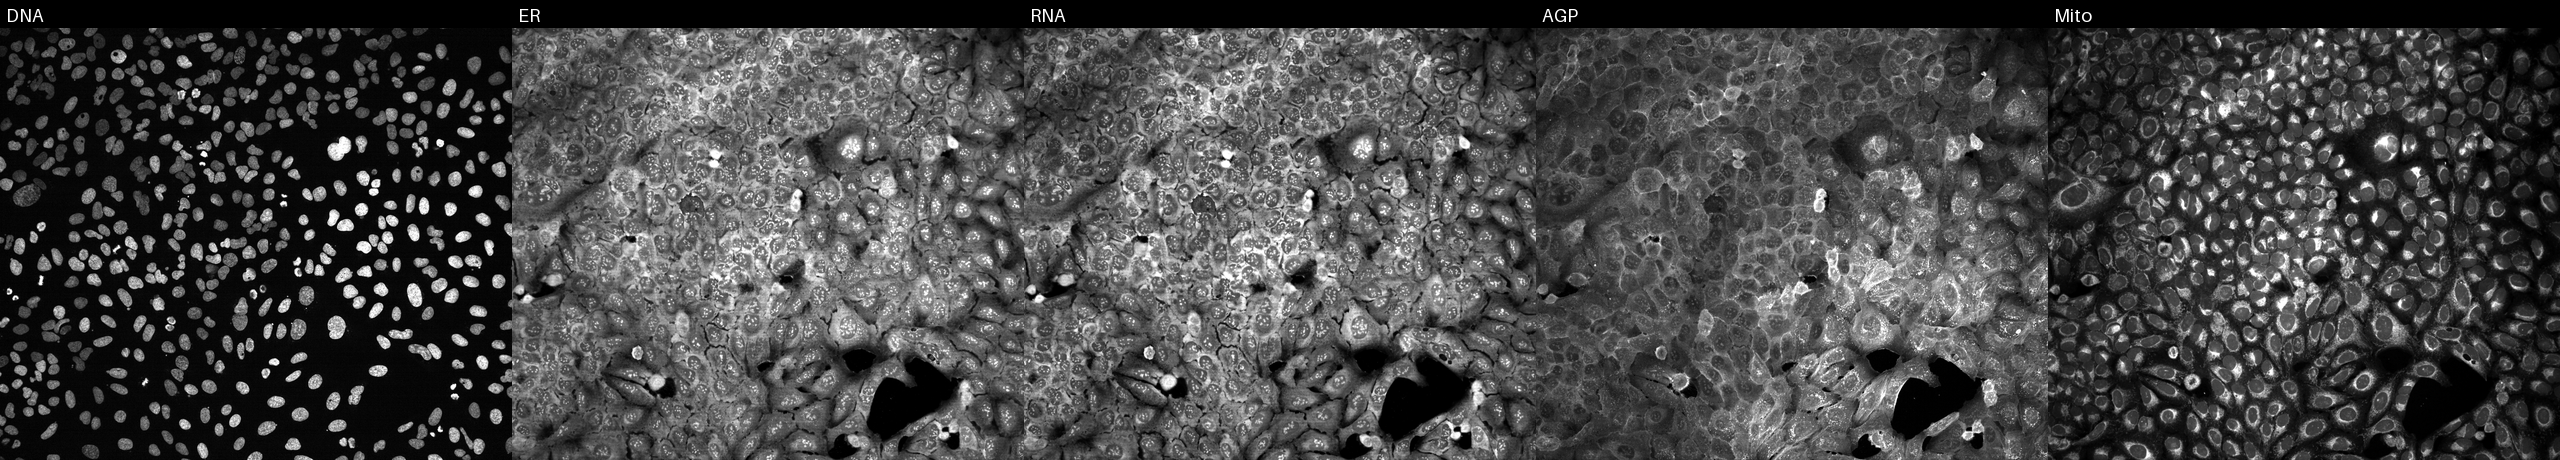
This image strip shows the five Cell Painting channels for a single field of U2OS cells following CRISPR knockout of AGBL4 (JUMP id JCP2022_800303). From left to right: DNA, ER, RNA, AGP, and Mito. Source 13, plate CP-CC9-R6-19, well K08.